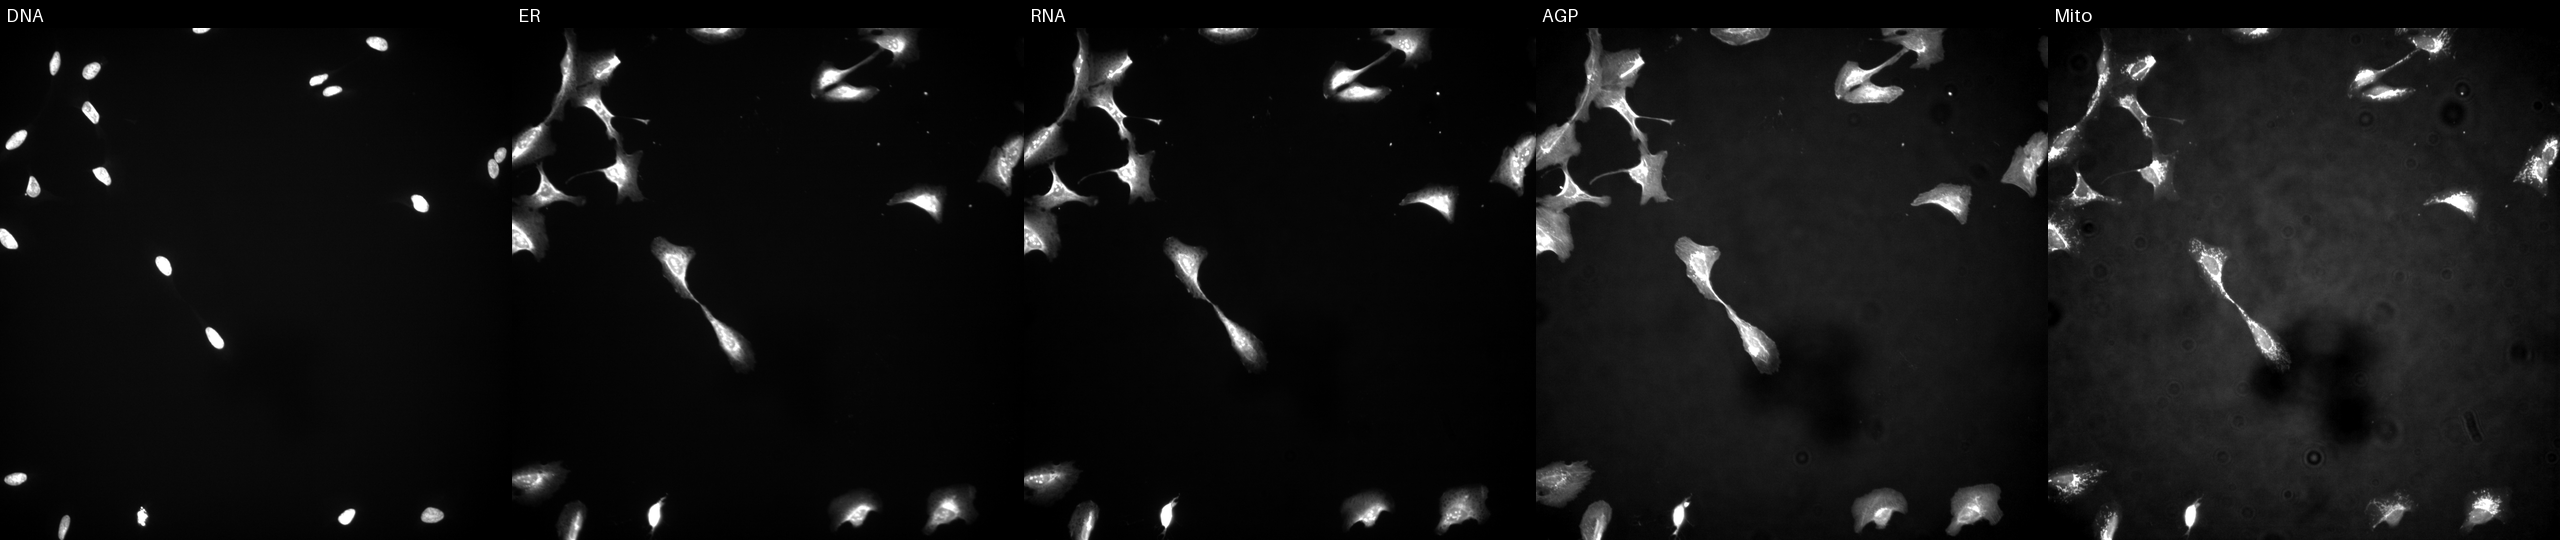
From left to right: Hoechst 33342, concanavalin A, SYTO 14, phalloidin and WGA, MitoTracker. U2OS osteosarcoma cells transduced with an ORF construct for NCR3 (JUMP id JCP2022_904977). Cell Painting assay, JUMP-CP dataset.